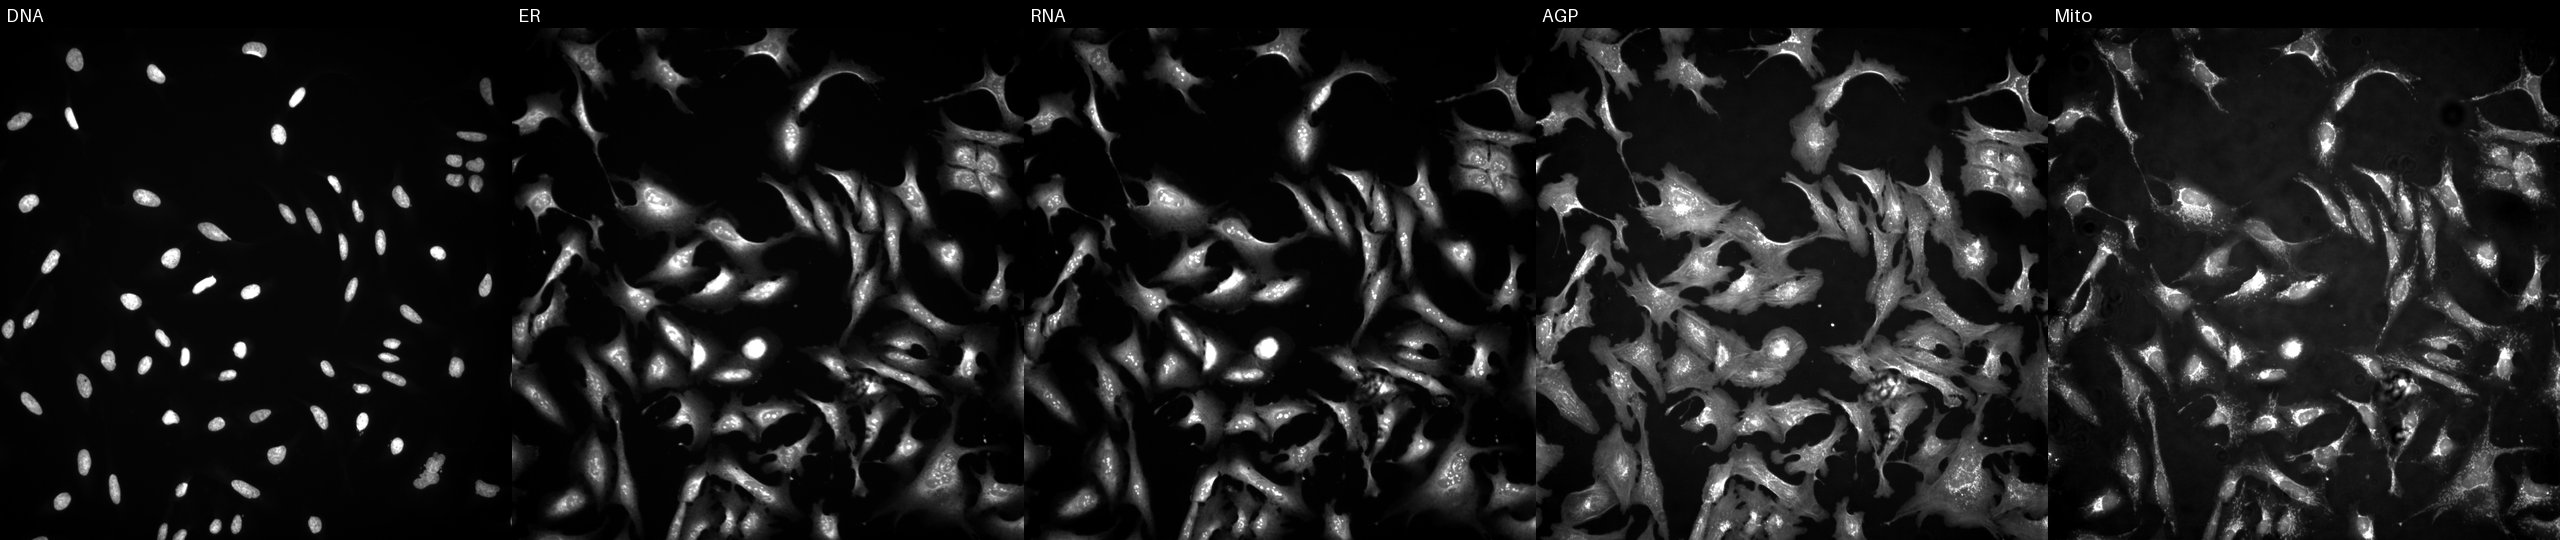
Panels show, left to right, Hoechst 33342, concanavalin A, SYTO 14, phalloidin and WGA, MitoTracker. U2OS osteosarcoma cells with MAK overexpressed (ORF). Cell Painting assay, JUMP-CP dataset.